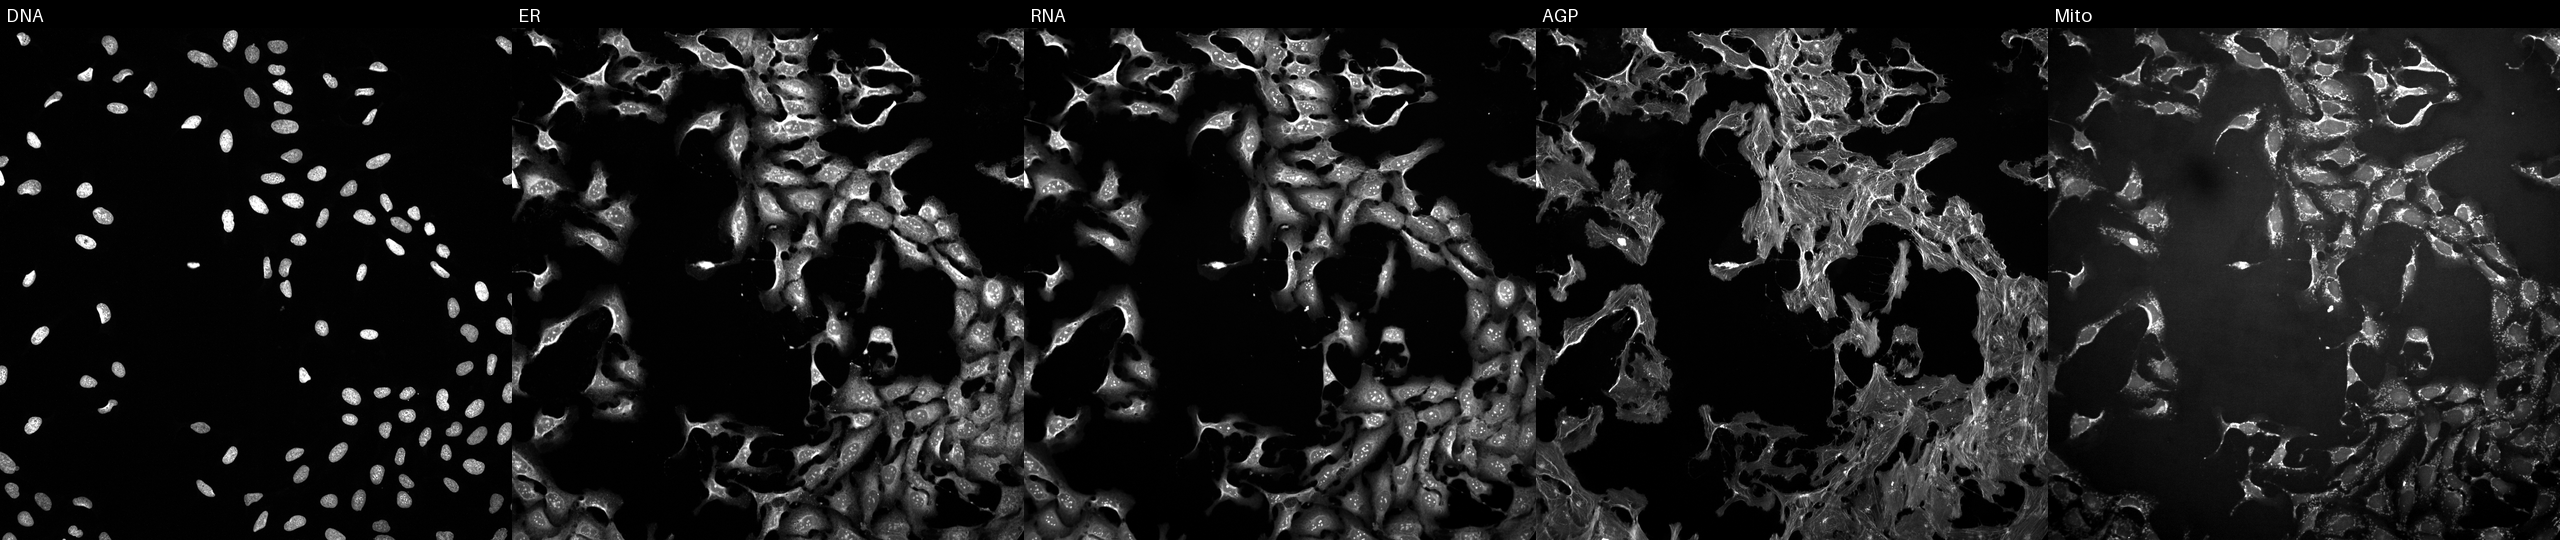
From left to right: Hoechst 33342, concanavalin A, SYTO 14, phalloidin and WGA, MitoTracker. U2OS osteosarcoma cells exposed to the positive-control compound FK-866. Cell Painting assay, JUMP-CP dataset.